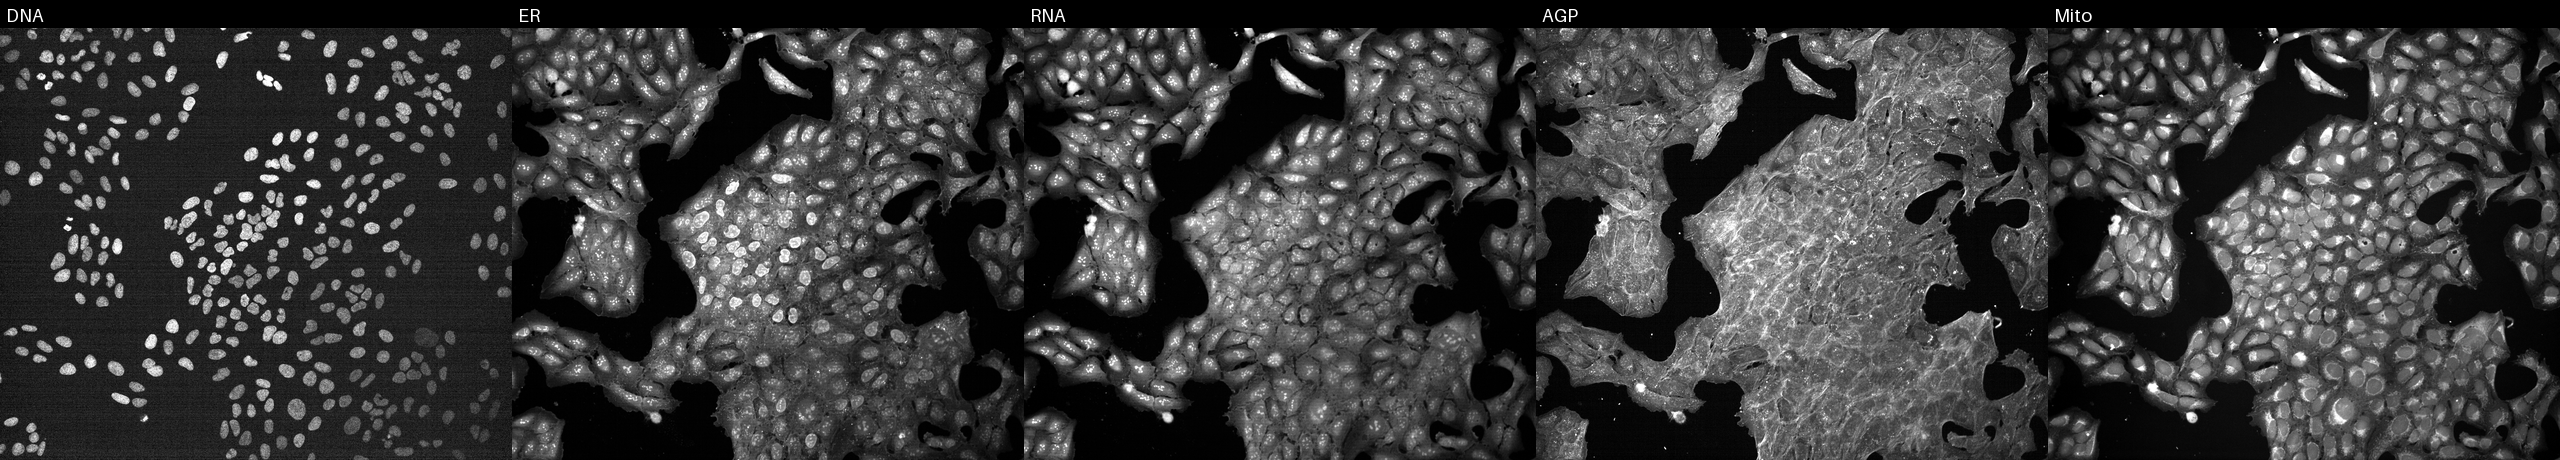
High-content fluorescence microscopy (Cell Painting). Cell line: U2OS. Perturbation: exposed to a small-molecule compound (InChIKey REZGGXNDEMKIQB-UHFFFAOYSA-N) (JUMP id JCP2022_077927). The five panels, left to right, show DNA (nuclei); ER (endoplasmic reticulum); RNA (nucleoli and cytoplasmic RNA); AGP (actin cytoskeleton, Golgi, and plasma membrane); Mito (mitochondria).